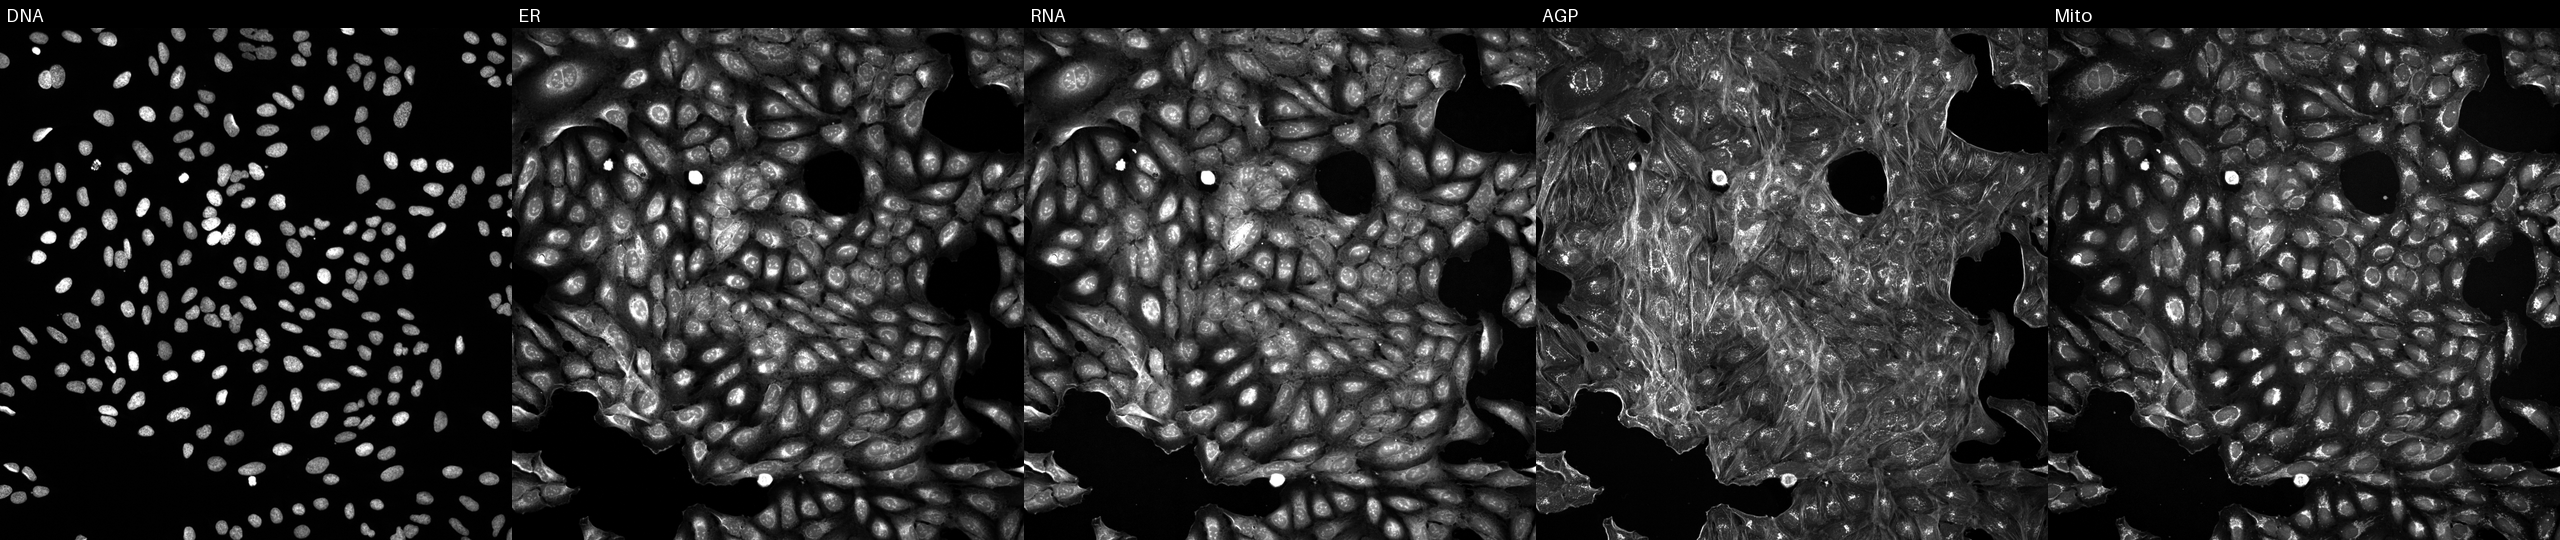
Five-channel Cell Painting image of U2OS cells exposed to a small-molecule compound. From left to right: DNA, ER, RNA, AGP, and Mito.